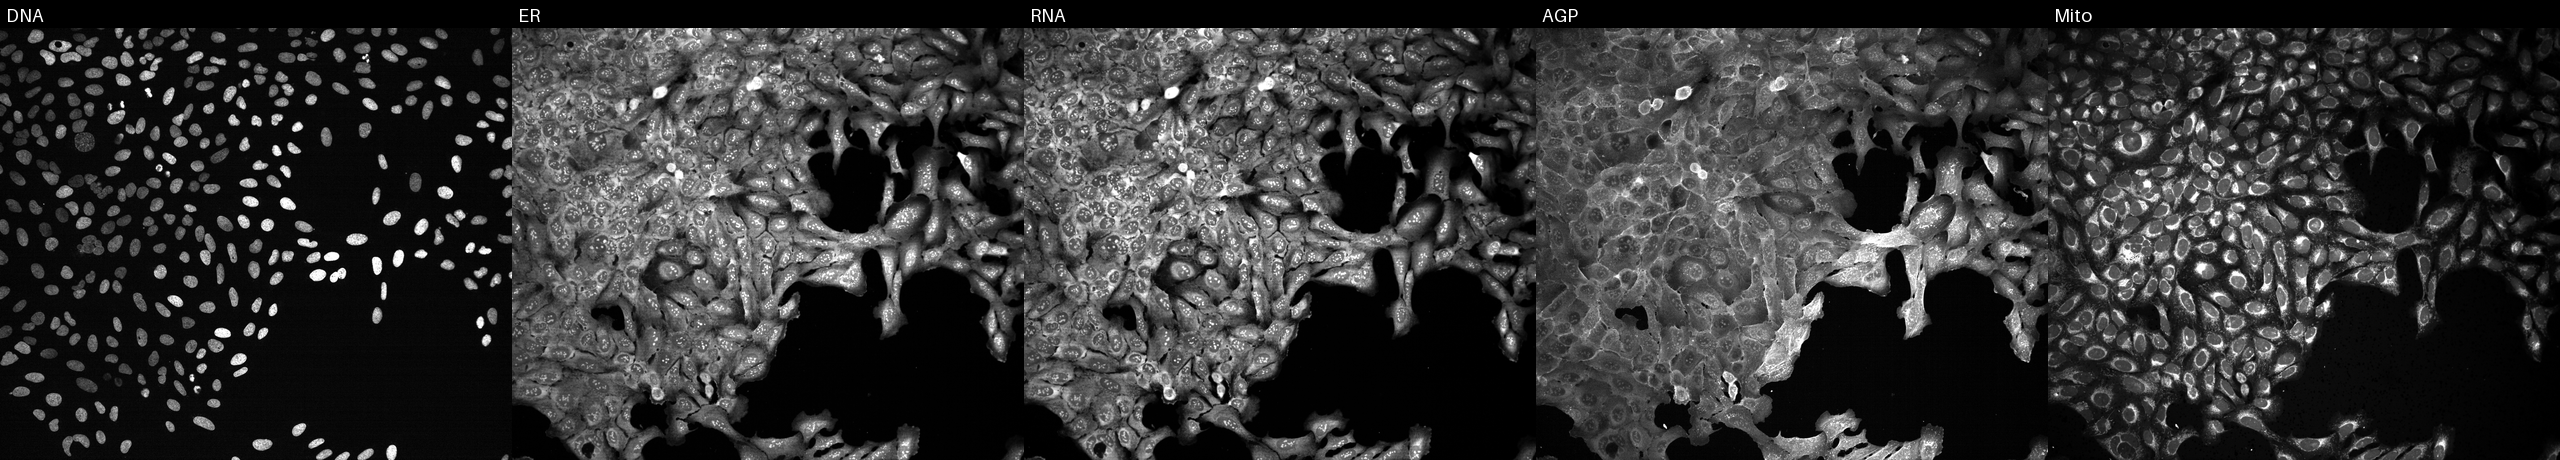
JUMP Cell Painting — CRISPR plate. U2OS cells exposed to DMSO alone as a negative control. From left to right: Hoechst 33342, concanavalin A, SYTO 14, phalloidin and WGA, MitoTracker. Source 13, plate CP-CC9-R6-19, well C02.